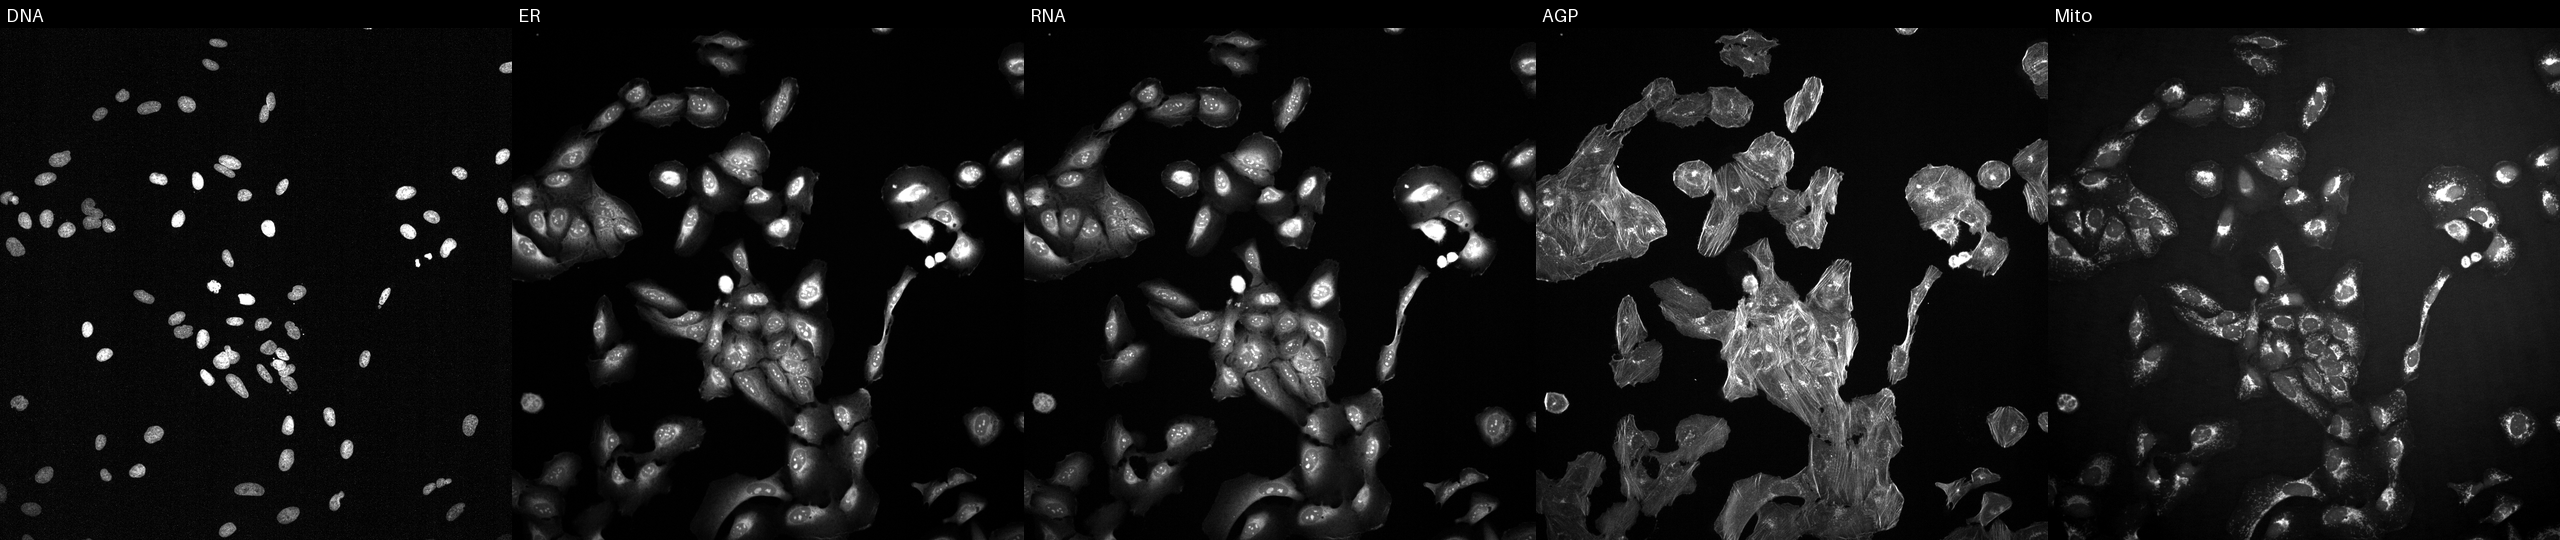
U2OS cells, Cell Painting assay, exposed to the positive-control compound TC-S-7004. The five panels, left to right, show DNA, ER, RNA, AGP, and Mito. Each panel is percentile-stretched 16-bit fluorescence. Source 2, plate 1053599503, well K12.